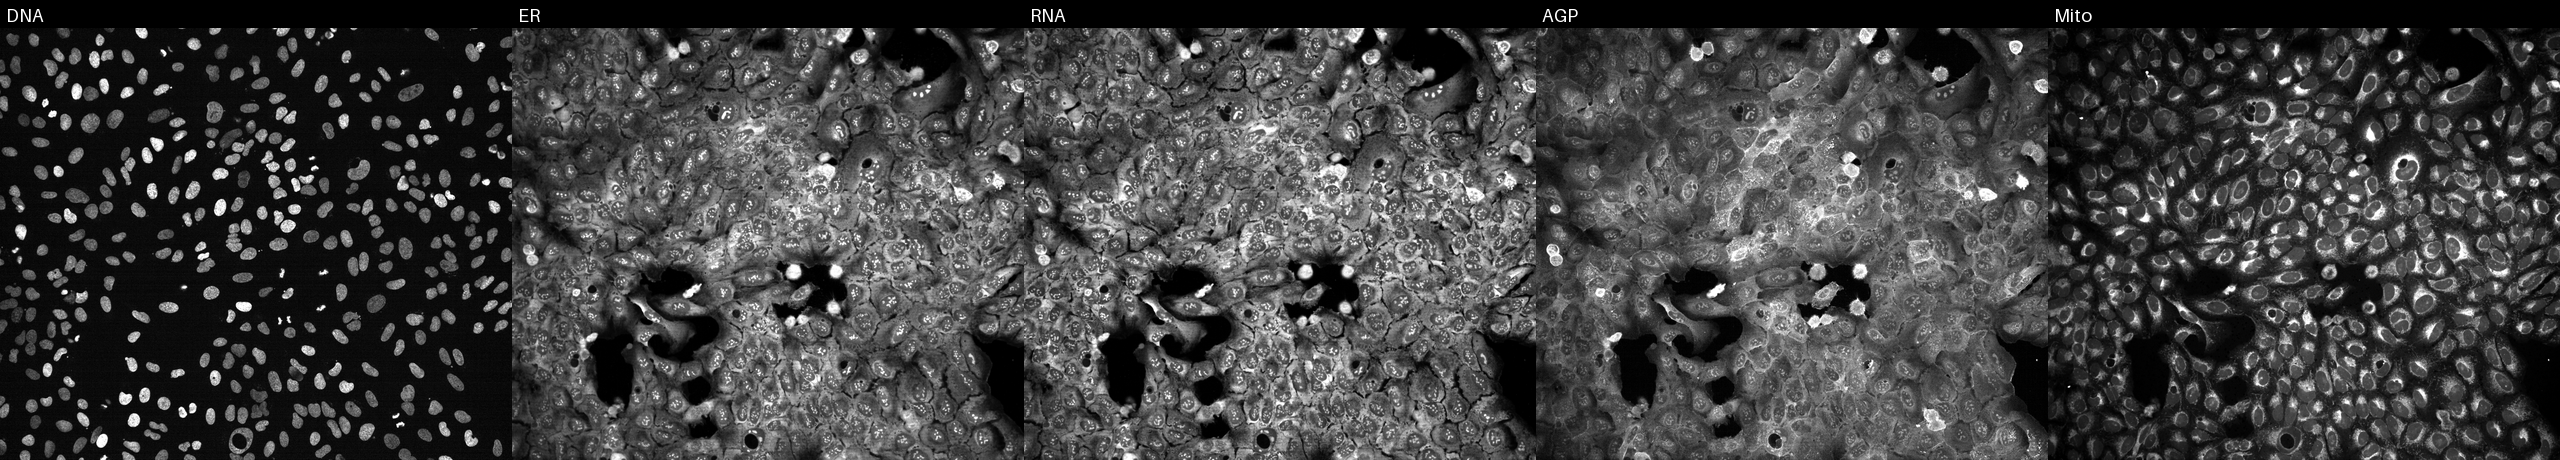
Five-channel Cell Painting image of U2OS cells following CRISPR knockout of SKIV2L. Channels (left→right): Hoechst 33342, concanavalin A, SYTO 14, phalloidin and WGA, MitoTracker.